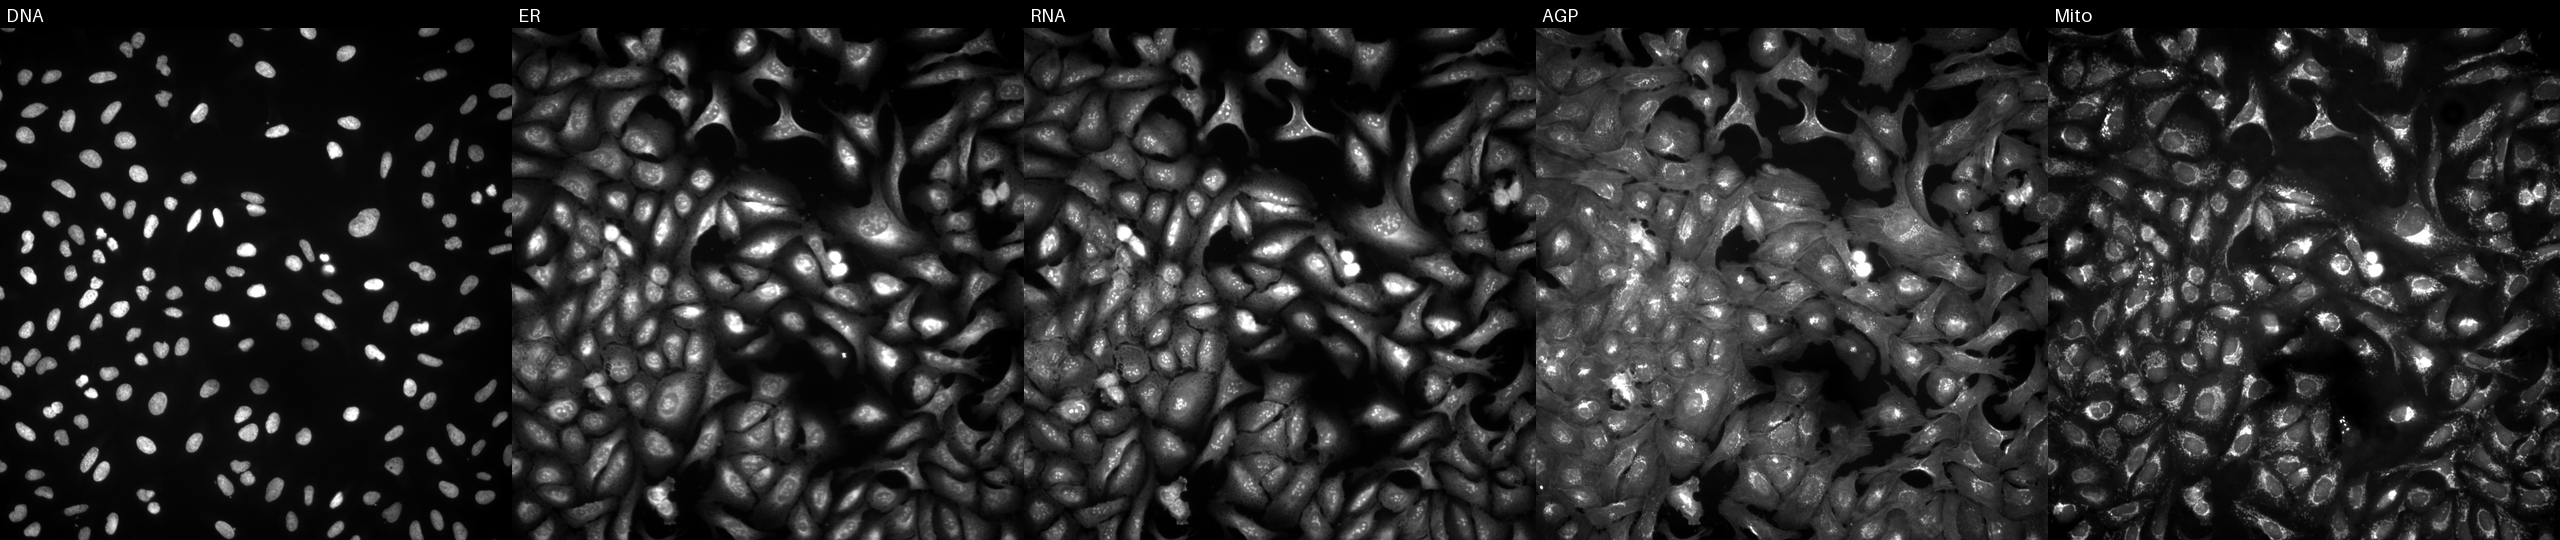
Five-channel Cell Painting image of U2OS cells overexpressing NFATC2IP via ORF transduction. From left to right: DNA (nuclei); ER (endoplasmic reticulum); RNA (nucleoli and cytoplasmic RNA); AGP (actin cytoskeleton, Golgi, and plasma membrane); Mito (mitochondria).